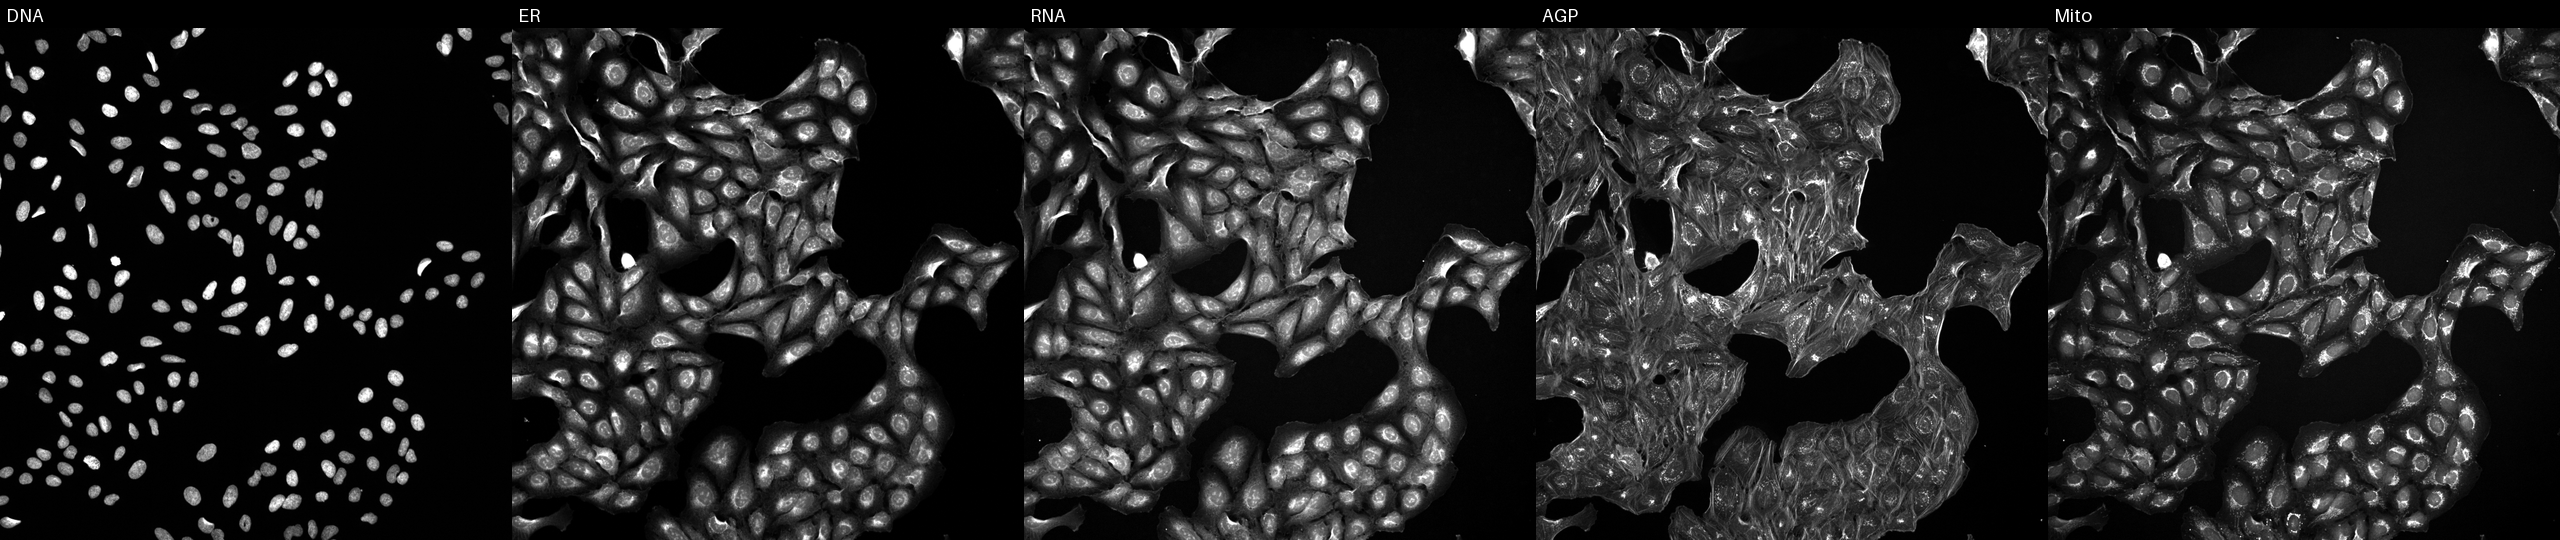
Five-channel Cell Painting image of U2OS cells perturbed with a small-molecule compound (InChIKey FNYLWPVRPXGIIP-UHFFFAOYSA-N). Panels show, left to right, Hoechst 33342, concanavalin A, SYTO 14, phalloidin and WGA, MitoTracker.